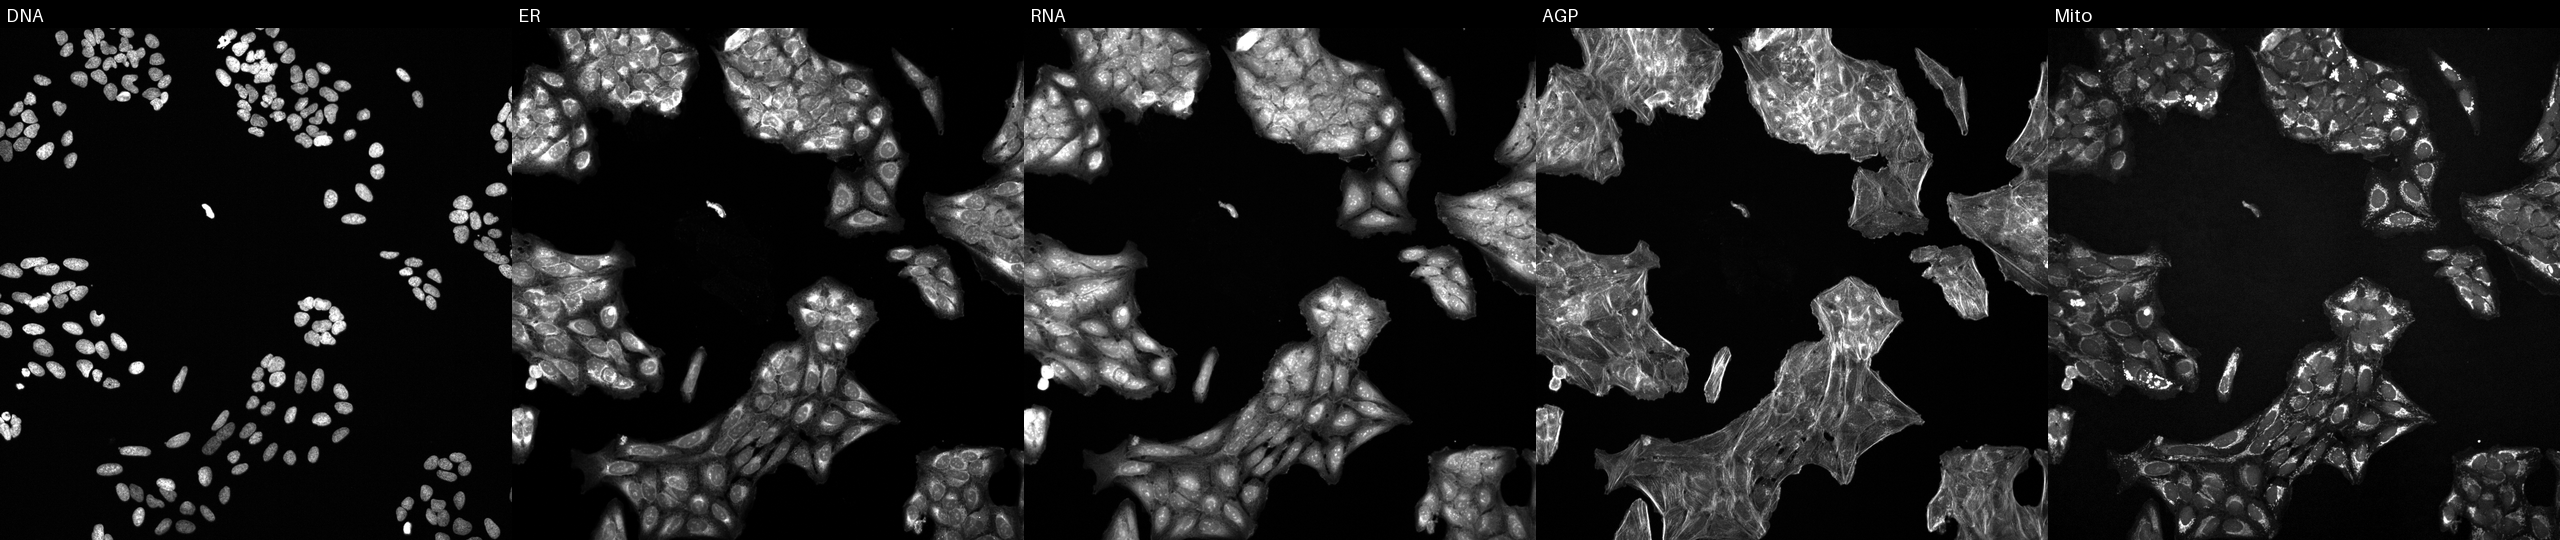
U2OS cells, Cell Painting assay, exposed to a small-molecule compound (InChIKey PBBRWFOVCUAONR-UHFFFAOYSA-N) (JUMP id JCP2022_067432). Panels show, left to right, DNA (nuclei); ER (endoplasmic reticulum); RNA (nucleoli and cytoplasmic RNA); AGP (actin cytoskeleton, Golgi, and plasma membrane); Mito (mitochondria). Each panel is percentile-stretched 16-bit fluorescence.